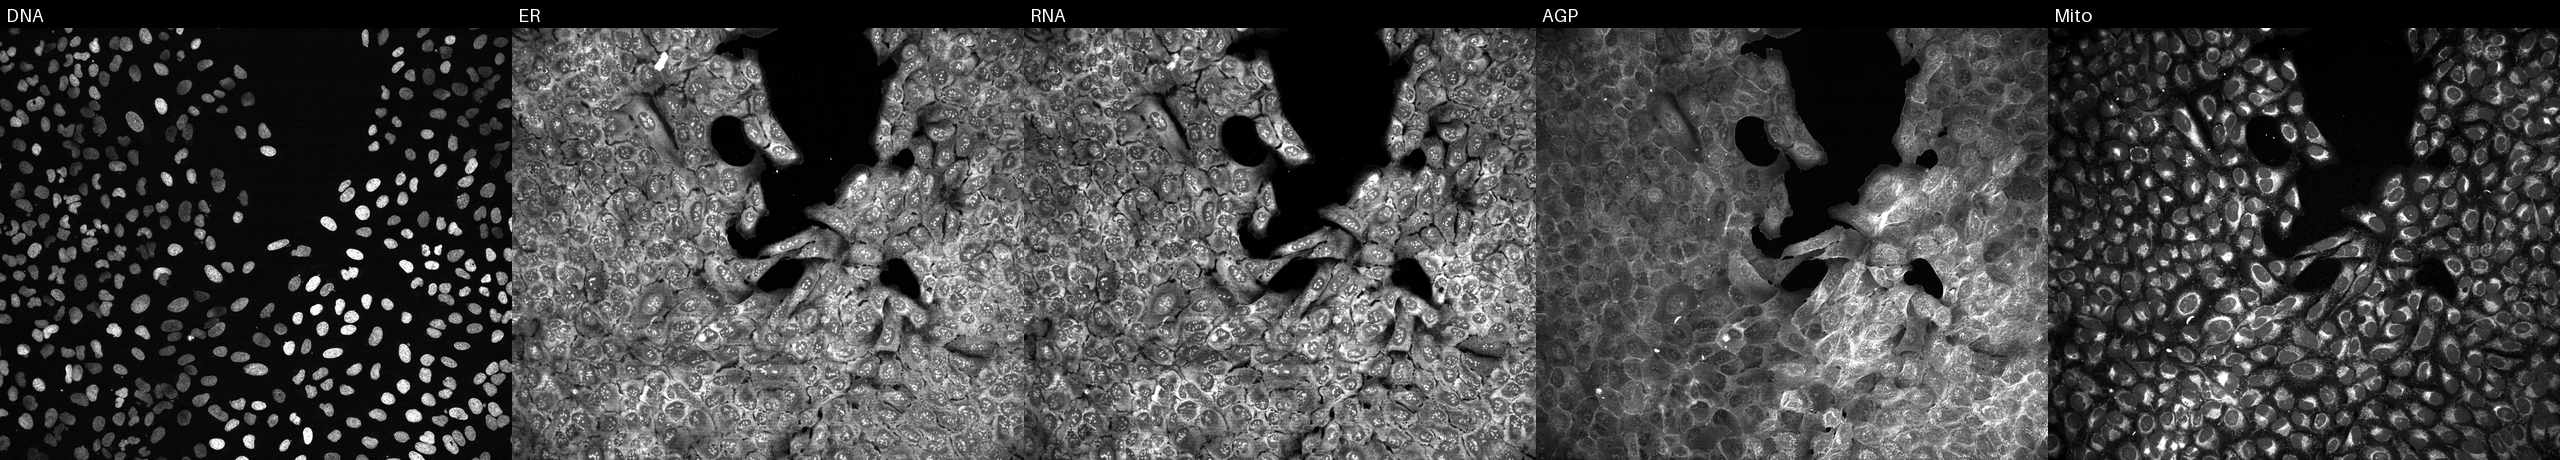
JUMP Cell Painting — CRISPR plate. U2OS cells with HMGCS1 knocked out by CRISPR (JUMP id JCP2022_803149). The five panels, left to right, show DNA, ER, RNA, AGP, and Mito. Source 13, plate CP-CC9-R2-01, well B20.